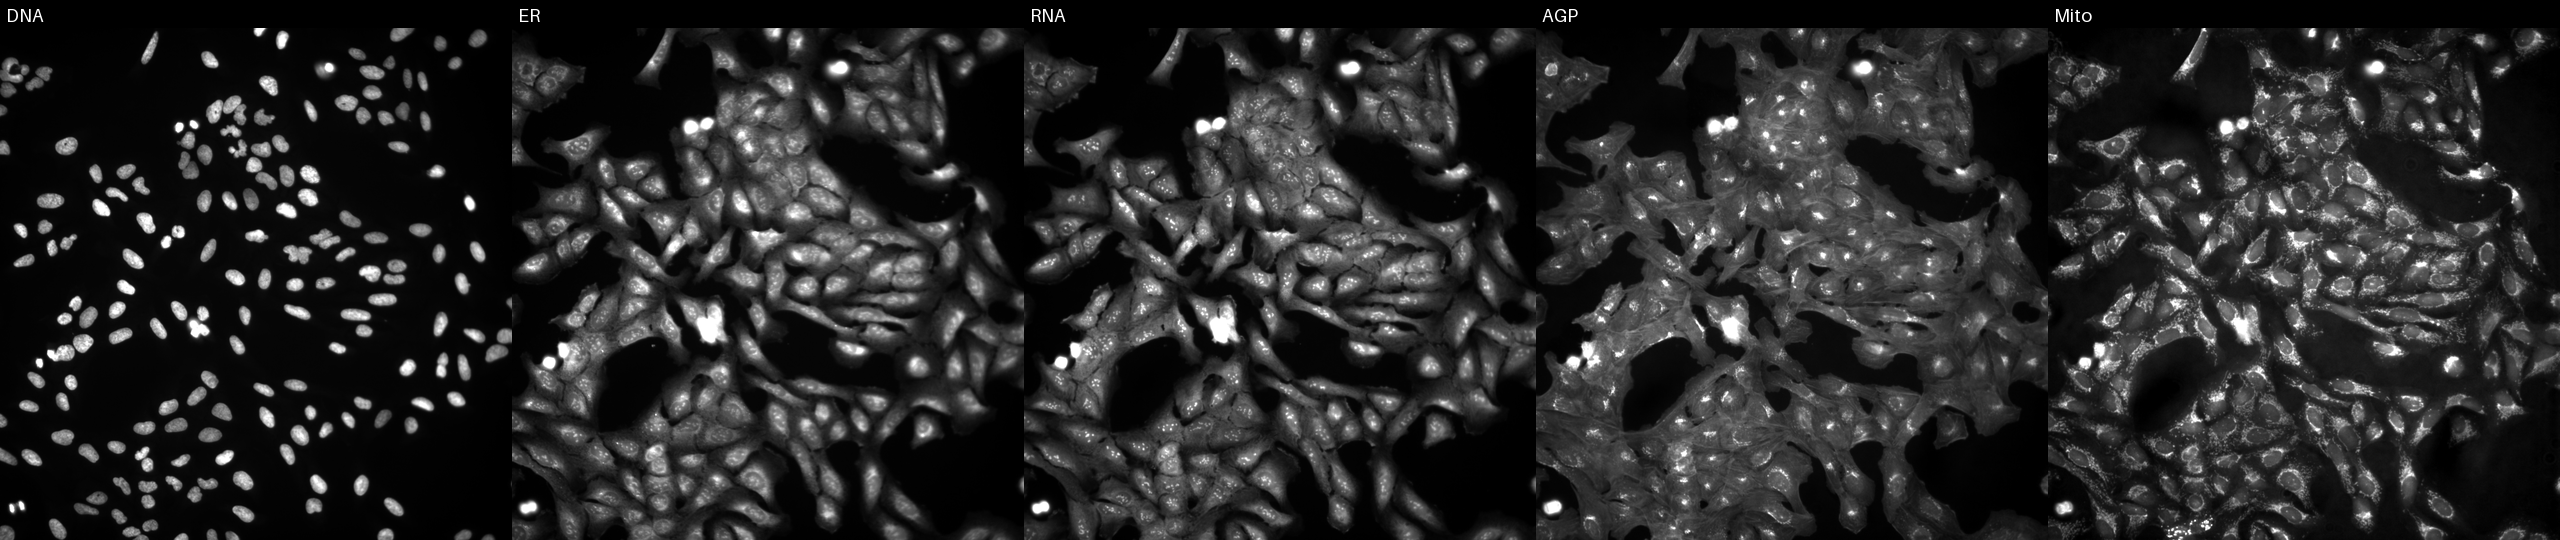
High-content fluorescence microscopy (Cell Painting). Cell line: U2OS. Perturbation: untreated (empty-well control). Channels (left→right): DNA, ER, RNA, AGP, and Mito.